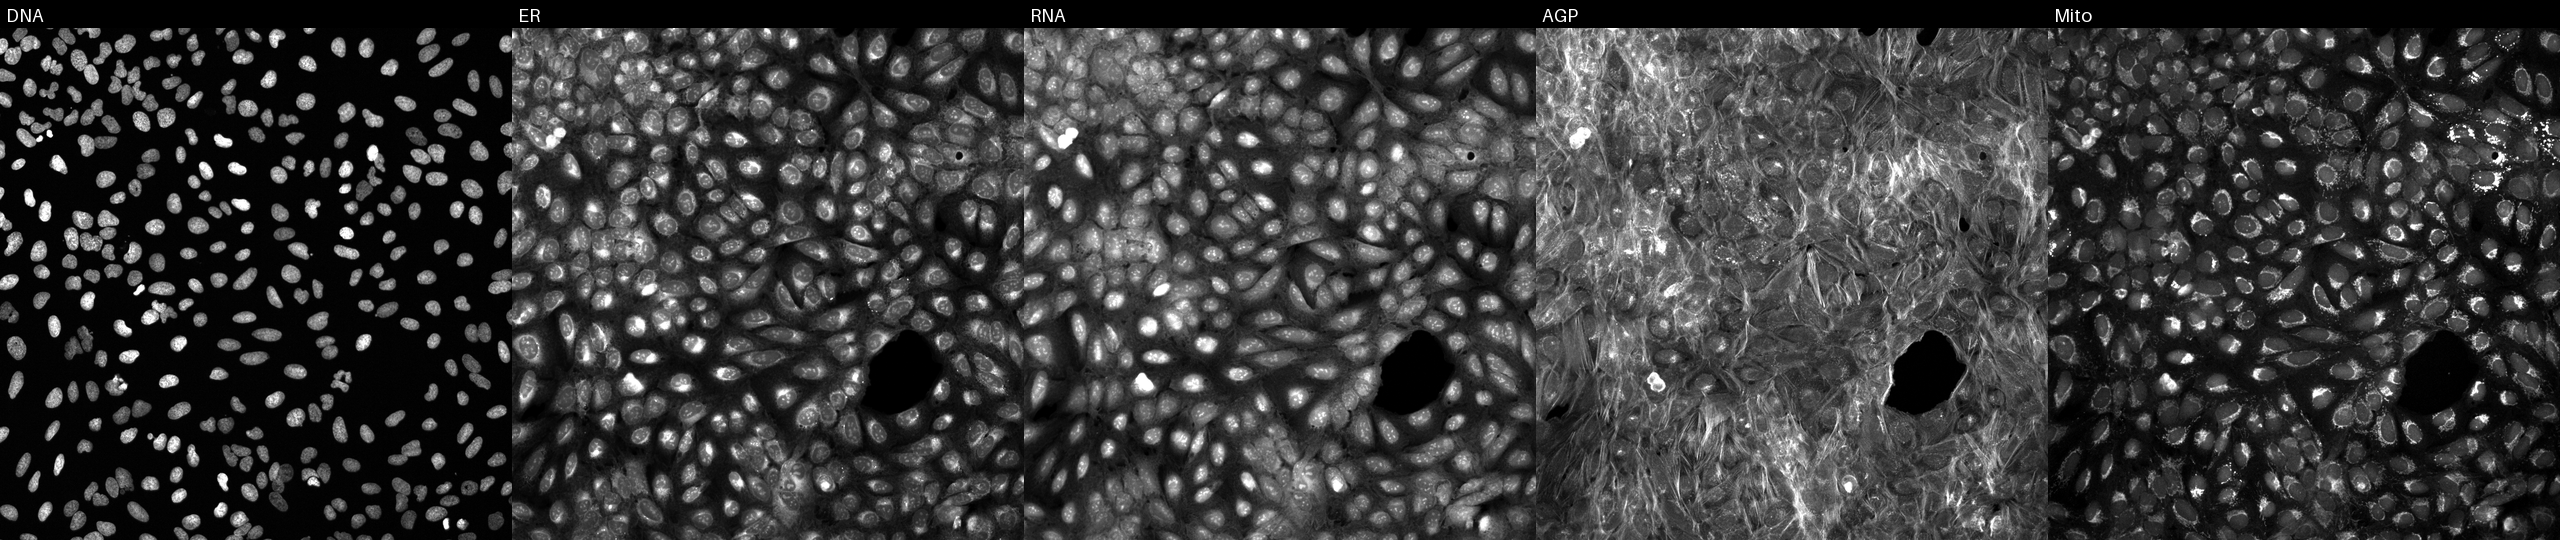
JUMP Cell Painting — TARGET2 plate. U2OS cells exposed to DMSO alone as a negative control. The five panels, left to right, show DNA (nuclei); ER (endoplasmic reticulum); RNA (nucleoli and cytoplasmic RNA); AGP (actin cytoskeleton, Golgi, and plasma membrane); Mito (mitochondria).